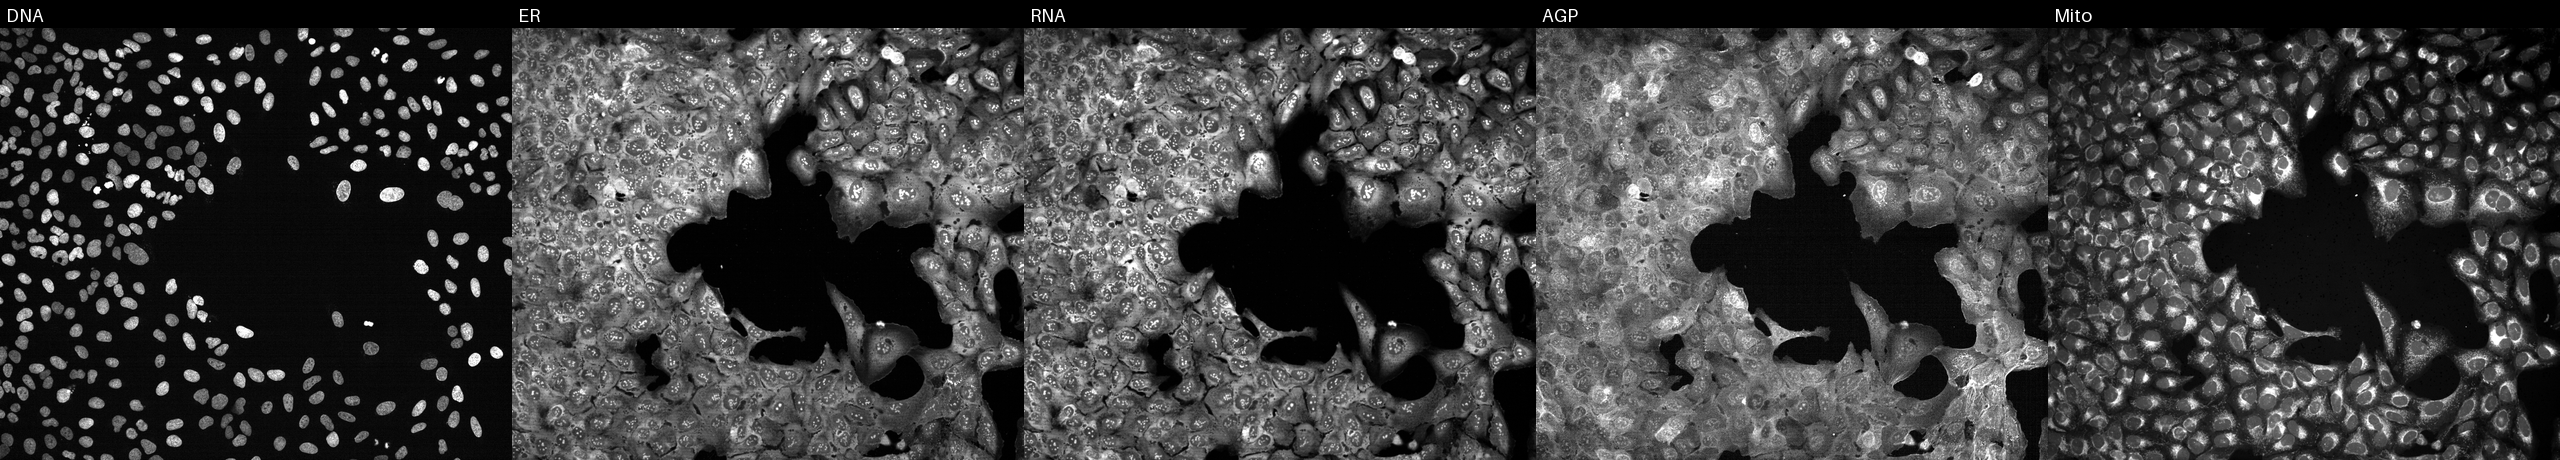
U2OS cells, Cell Painting assay, following CRISPR knockout of ALDH3A1 (JUMP id JCP2022_800389). Panels show, left to right, DNA, ER, RNA, AGP, and Mito. Each panel is percentile-stretched 16-bit fluorescence.